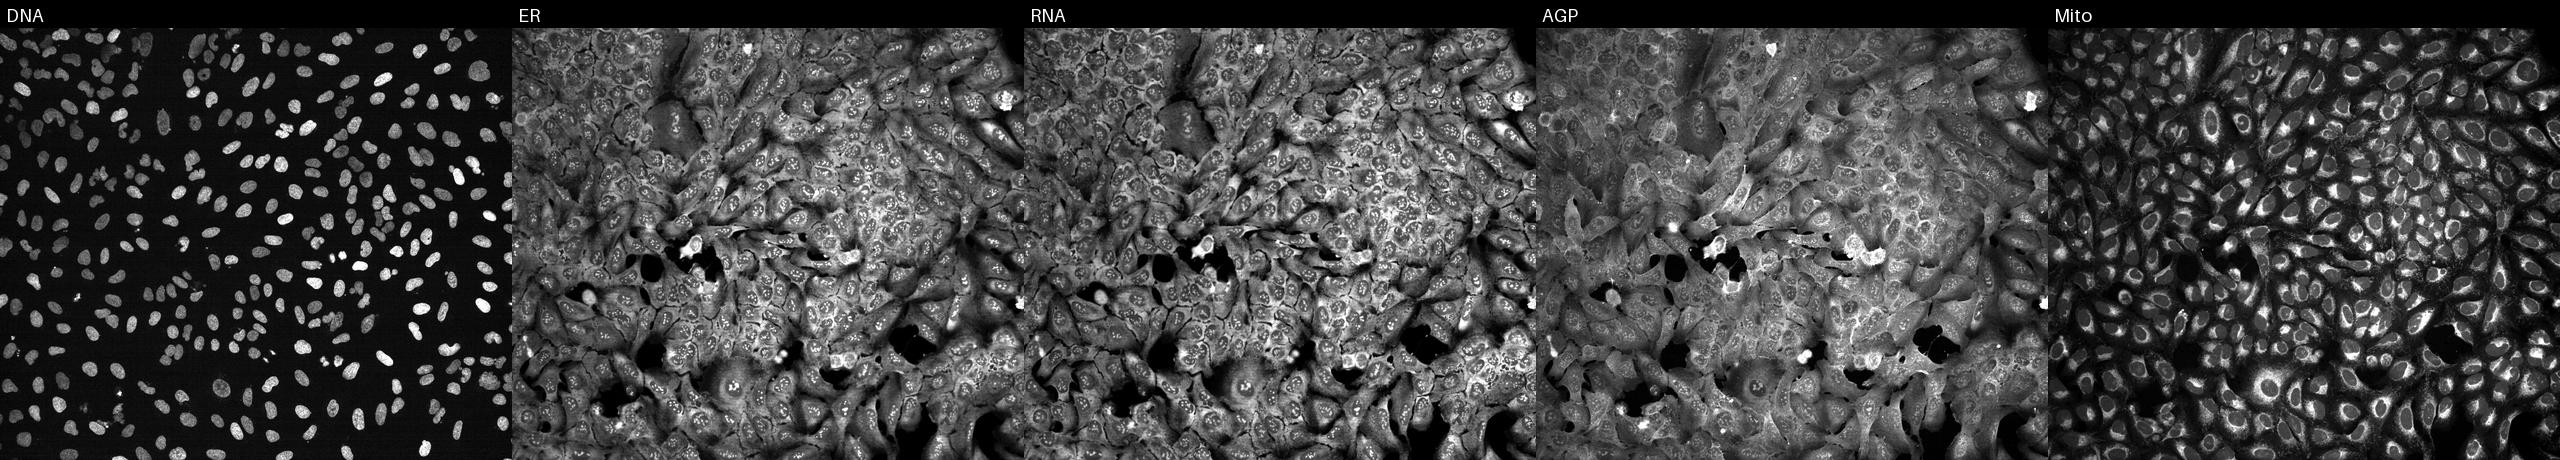
U2OS cells, Cell Painting assay, CRISPR-edited to disrupt FADS2 (JUMP id JCP2022_802252). Panels show, left to right, DNA, ER, RNA, AGP, and Mito. Each panel is percentile-stretched 16-bit fluorescence.